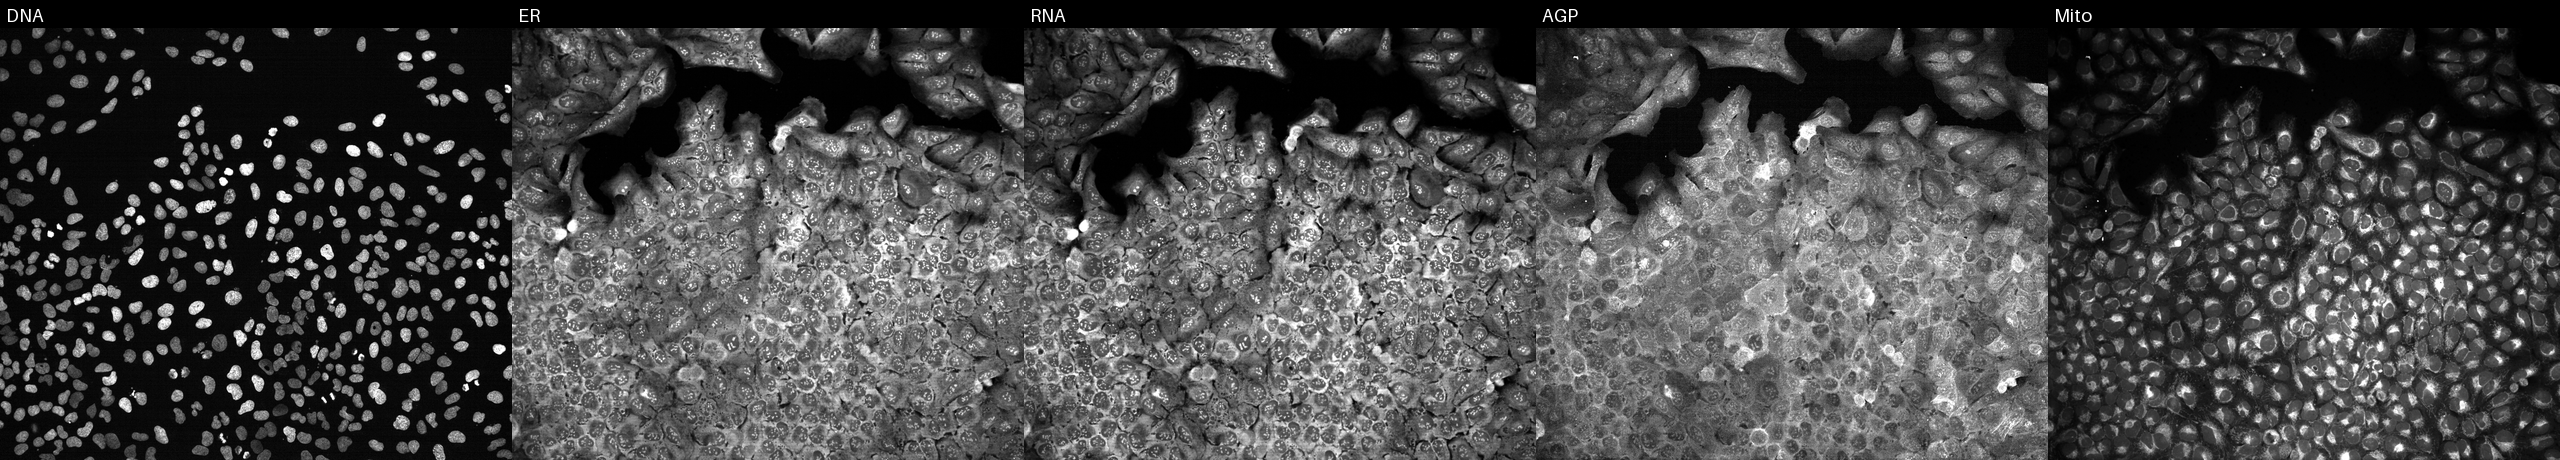
U2OS cells, Cell Painting assay, with DROSHA knocked out by CRISPR (JUMP id JCP2022_801921). Panels show, left to right, DNA, ER, RNA, AGP, and Mito. Each panel is percentile-stretched 16-bit fluorescence.